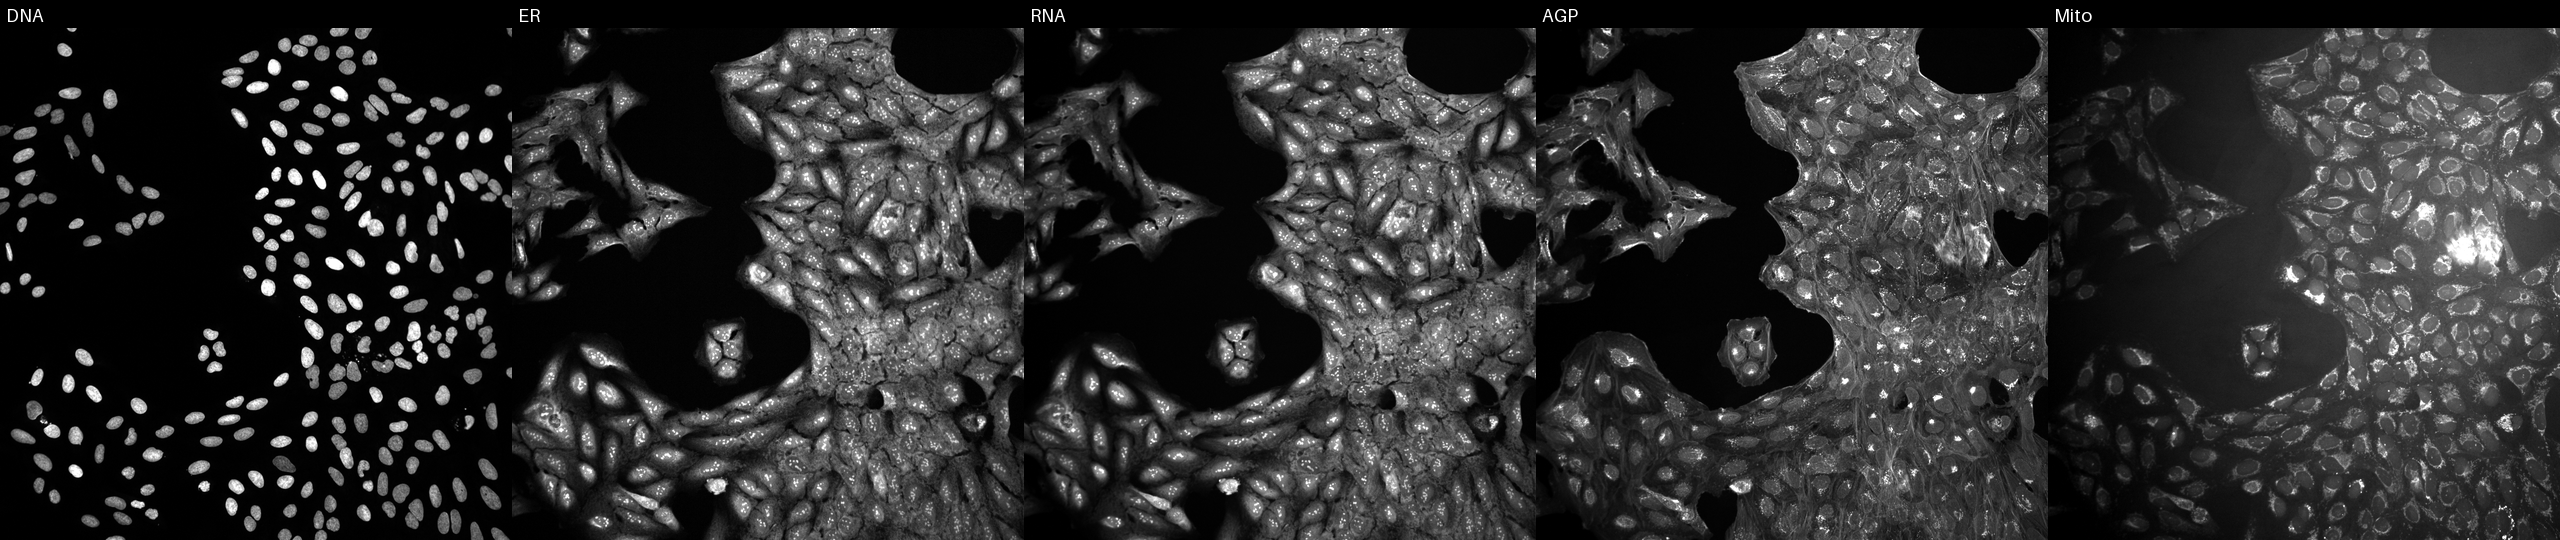
U2OS cells, Cell Painting assay, treated with dexamethasone (positive-control compound) (JUMP id JCP2022_025848). From left to right: DNA (nuclei); ER (endoplasmic reticulum); RNA (nucleoli and cytoplasmic RNA); AGP (actin cytoskeleton, Golgi, and plasma membrane); Mito (mitochondria). Each panel is percentile-stretched 16-bit fluorescence.